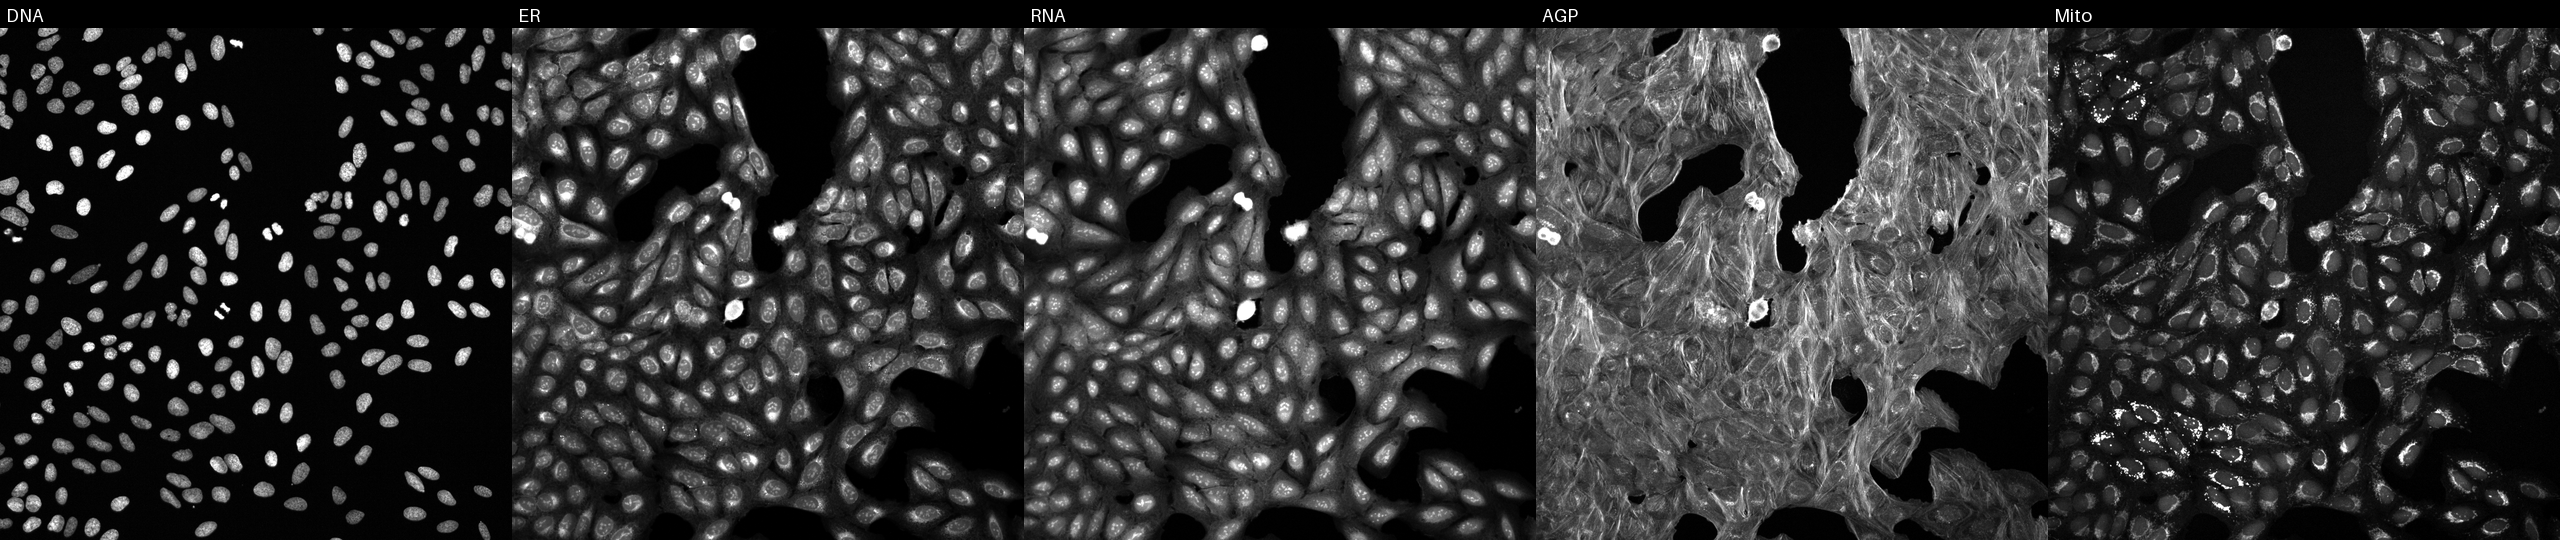
Five-channel Cell Painting image of U2OS cells treated with DMSO vehicle only (negative control) (JUMP id JCP2022_033924). Channels (left→right): Hoechst 33342, concanavalin A, SYTO 14, phalloidin and WGA, MitoTracker.